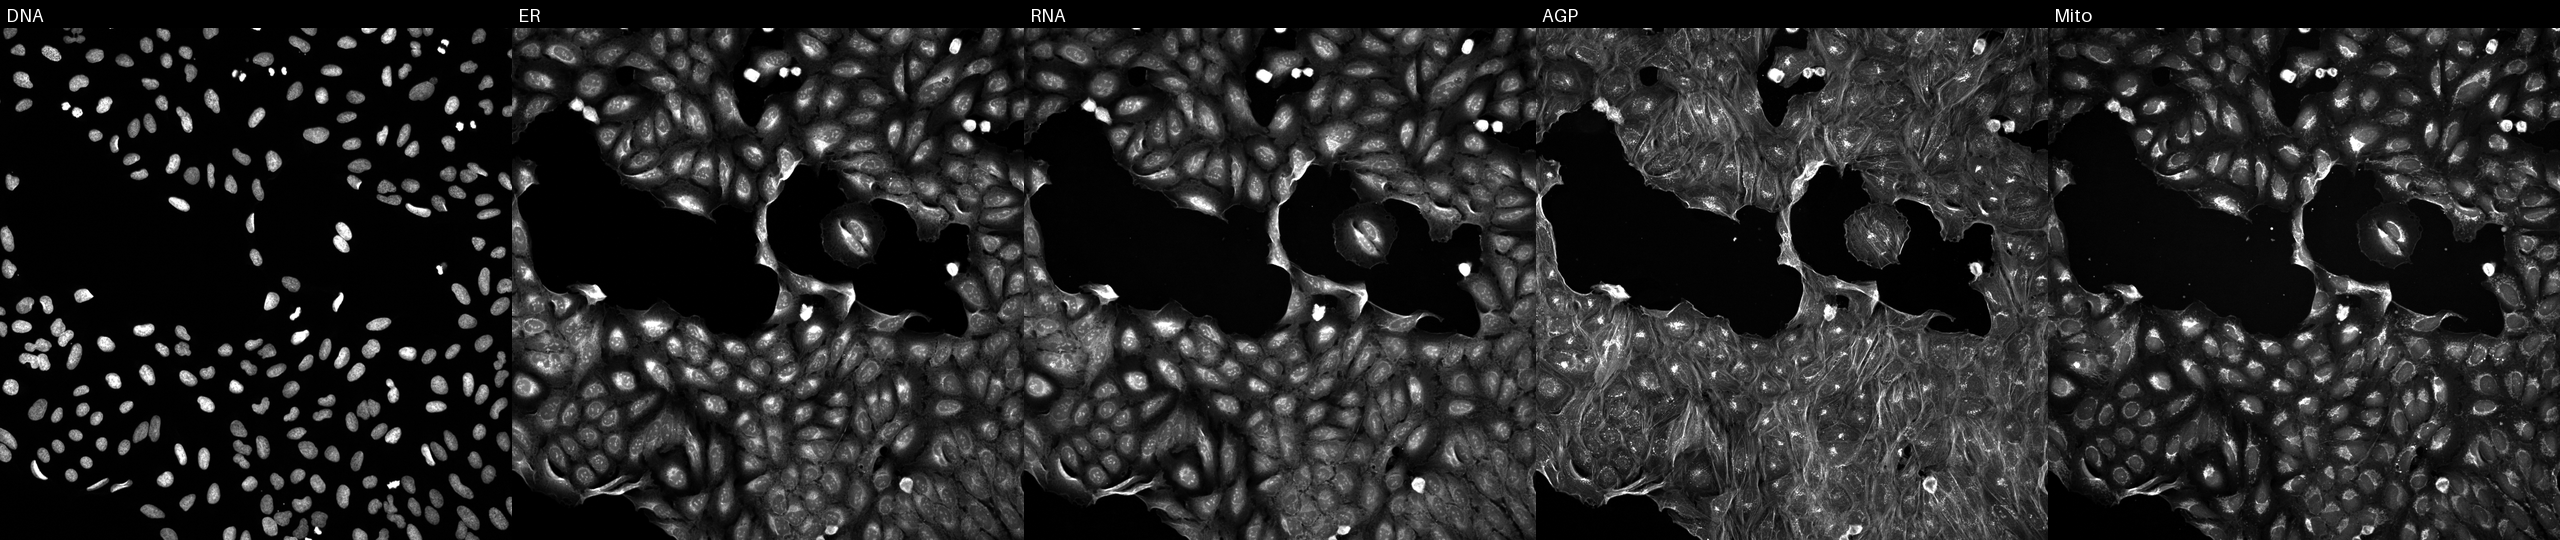
JUMP Cell Painting — TARGET2 plate. U2OS cells treated with a small-molecule compound (InChIKey RQVGFDBMONQTBC-UHFFFAOYSA-N) (JUMP id JCP2022_080150). Panels show, left to right, DNA, ER, RNA, AGP, and Mito.